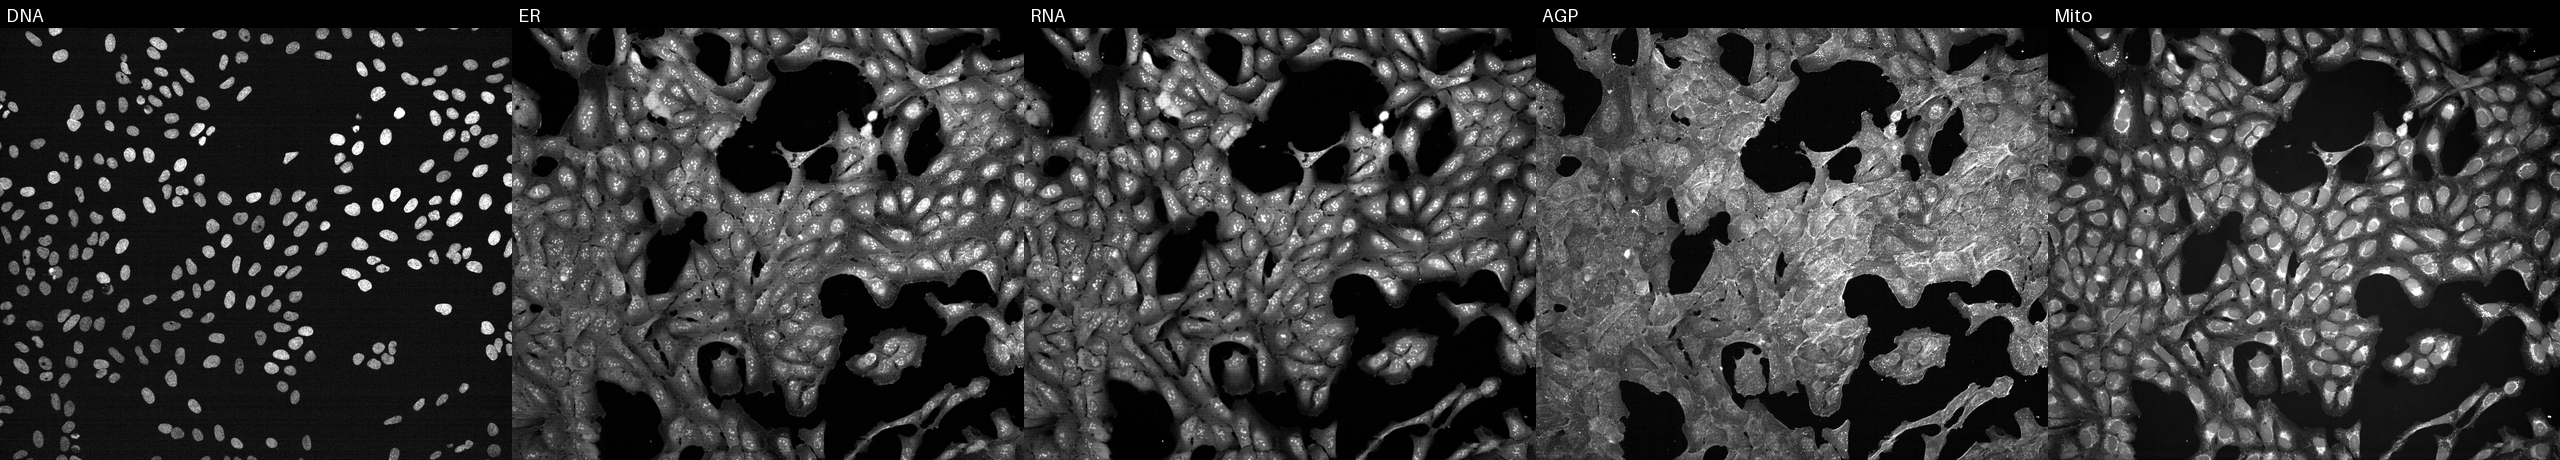
This image strip shows the five Cell Painting channels for a single field of U2OS cells exposed to a small-molecule compound (InChIKey LPEPZBJOKDYZAD-UHFFFAOYSA-N) (JUMP id JCP2022_050861). The five panels, left to right, show DNA, ER, RNA, AGP, and Mito. Source 7, plate CP2-SC1-25, well A08.